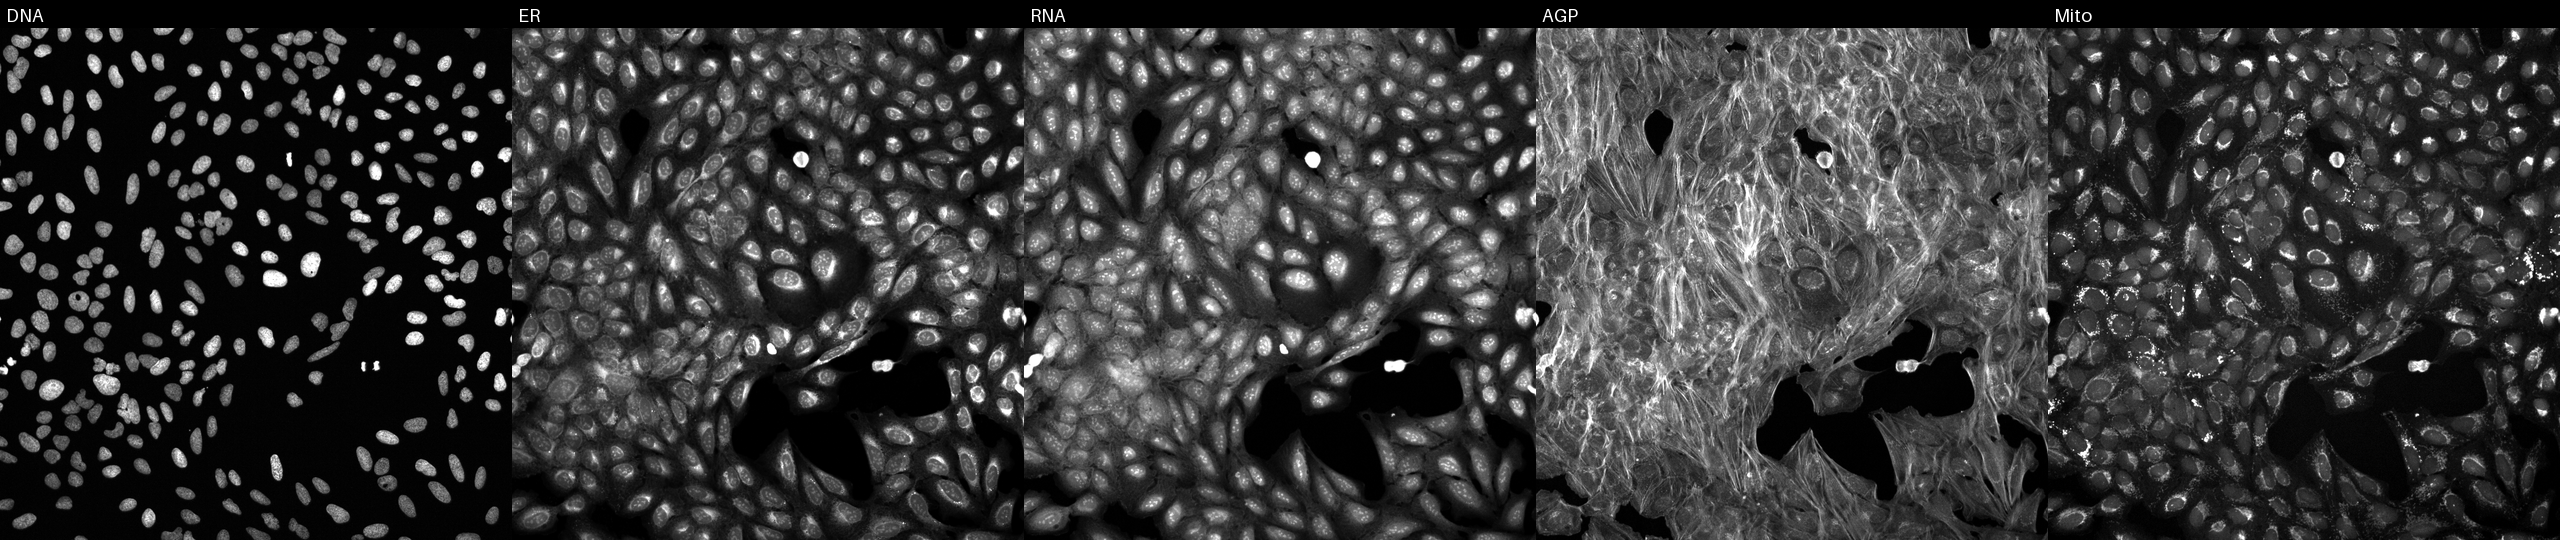
Five-channel Cell Painting image of U2OS cells treated with DMSO vehicle only (negative control). Channels (left→right): DNA, ER, RNA, AGP, and Mito.